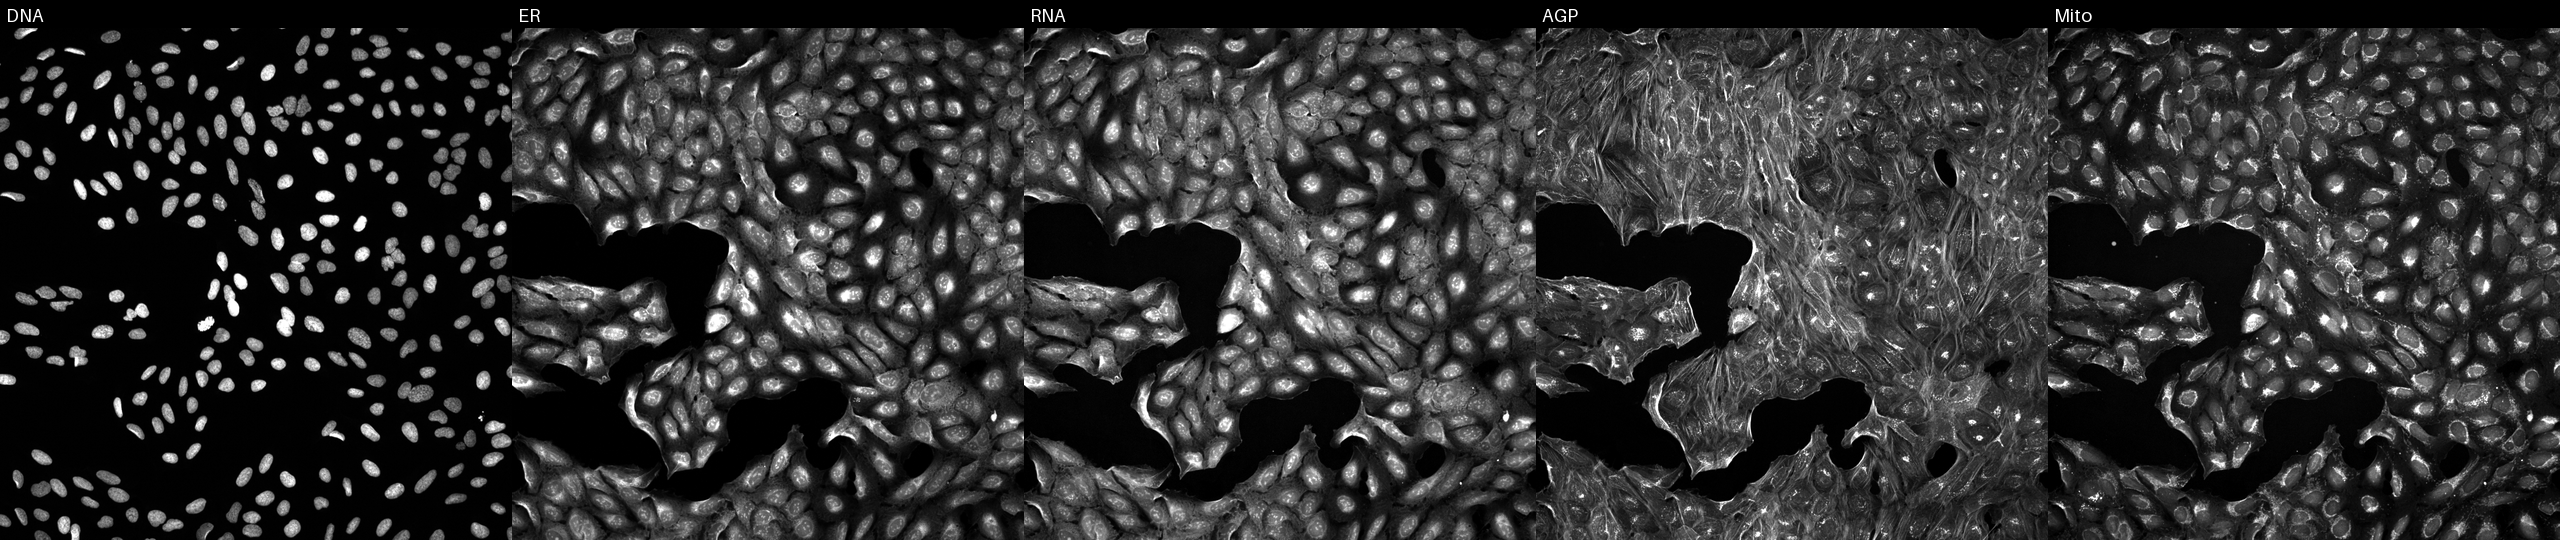
U2OS cells, Cell Painting assay, exposed to a small-molecule compound (InChIKey IFIUFCJFLGCQPH-UHFFFAOYSA-N) (JUMP id JCP2022_034709). Panels show, left to right, DNA, ER, RNA, AGP, and Mito. Each panel is percentile-stretched 16-bit fluorescence.